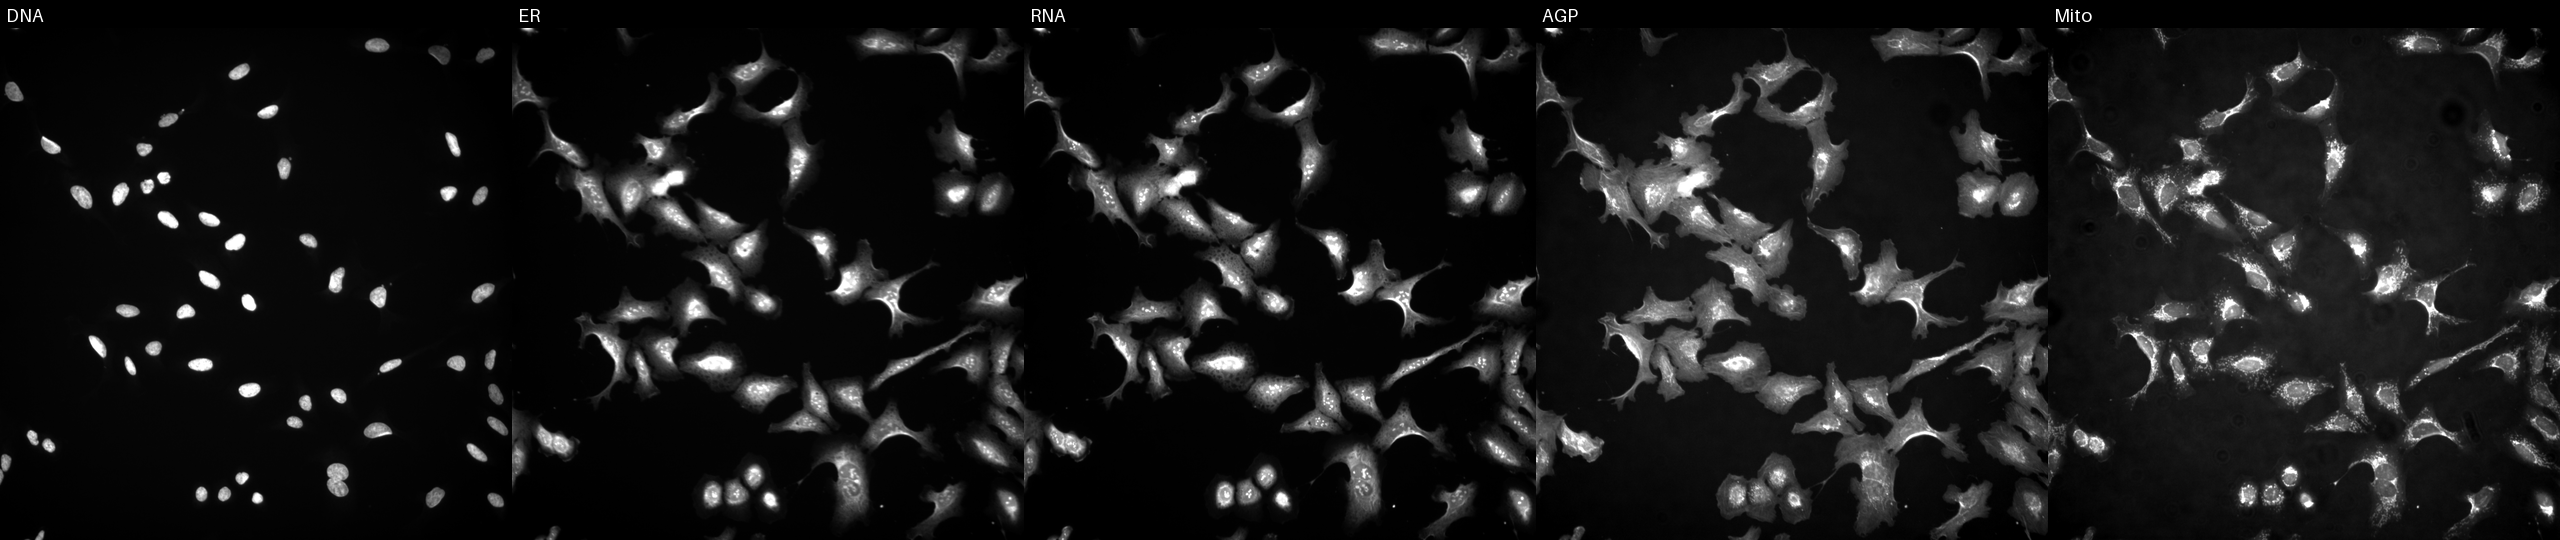
This image strip shows the five Cell Painting channels for a single field of U2OS cells overexpressing TBC1D19 via ORF transduction. From left to right: Hoechst 33342, concanavalin A, SYTO 14, phalloidin and WGA, MitoTracker.